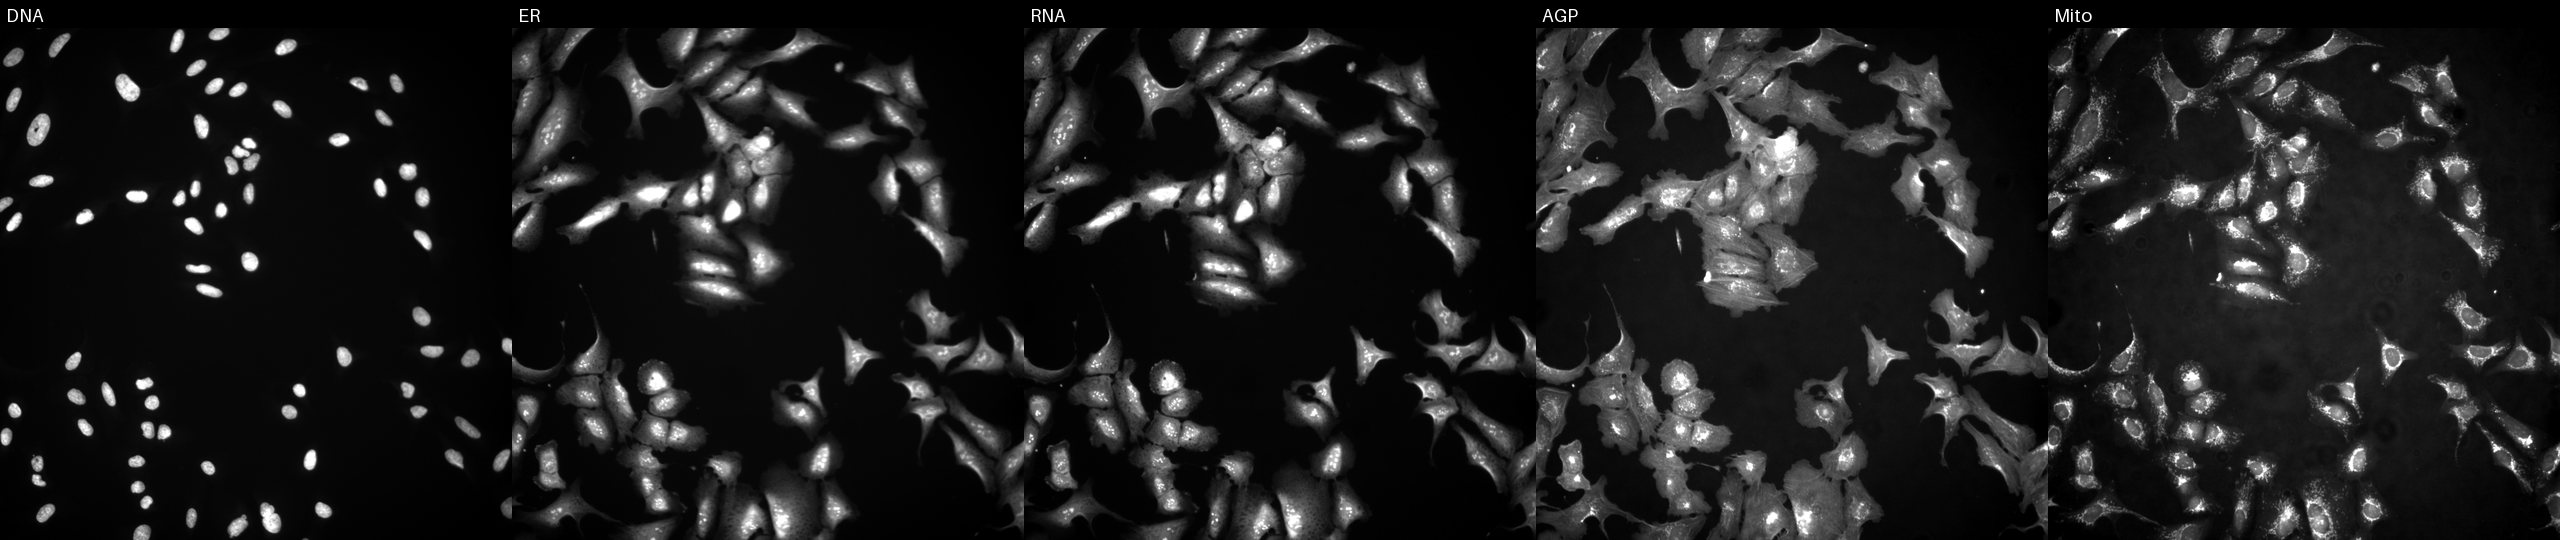
This image strip shows the five Cell Painting channels for a single field of U2OS cells transduced with an ORF construct for YAF2 (JUMP id JCP2022_907069). Panels show, left to right, DNA (nuclei); ER (endoplasmic reticulum); RNA (nucleoli and cytoplasmic RNA); AGP (actin cytoskeleton, Golgi, and plasma membrane); Mito (mitochondria).